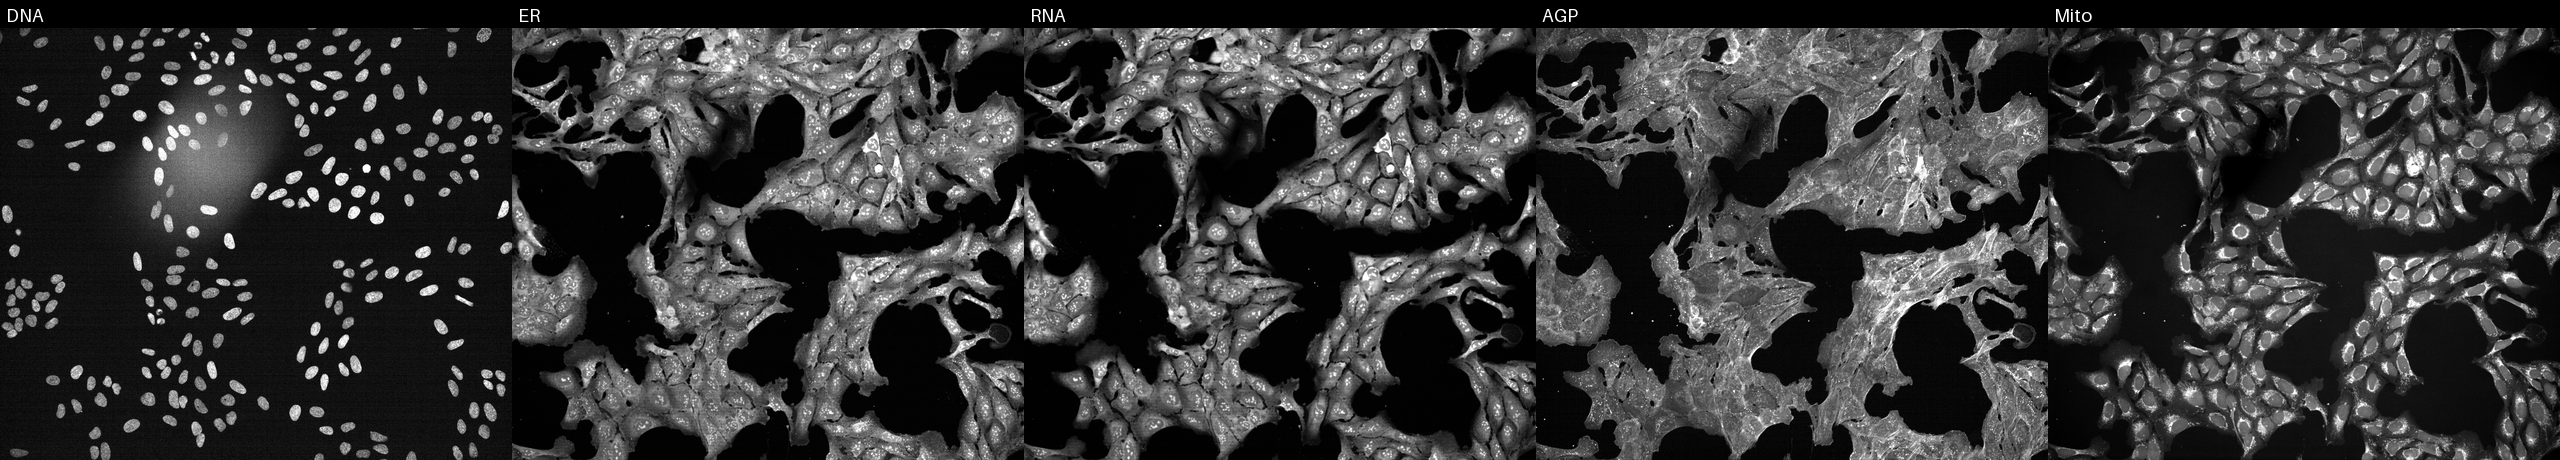
Panels show, left to right, Hoechst 33342, concanavalin A, SYTO 14, phalloidin and WGA, MitoTracker. U2OS osteosarcoma cells exposed to a small-molecule compound (InChIKey IIQUYGWWHIHOCF-UHFFFAOYSA-N). Cell Painting assay, JUMP-CP dataset. Source 7, plate CP3-SC1-25, well J01.